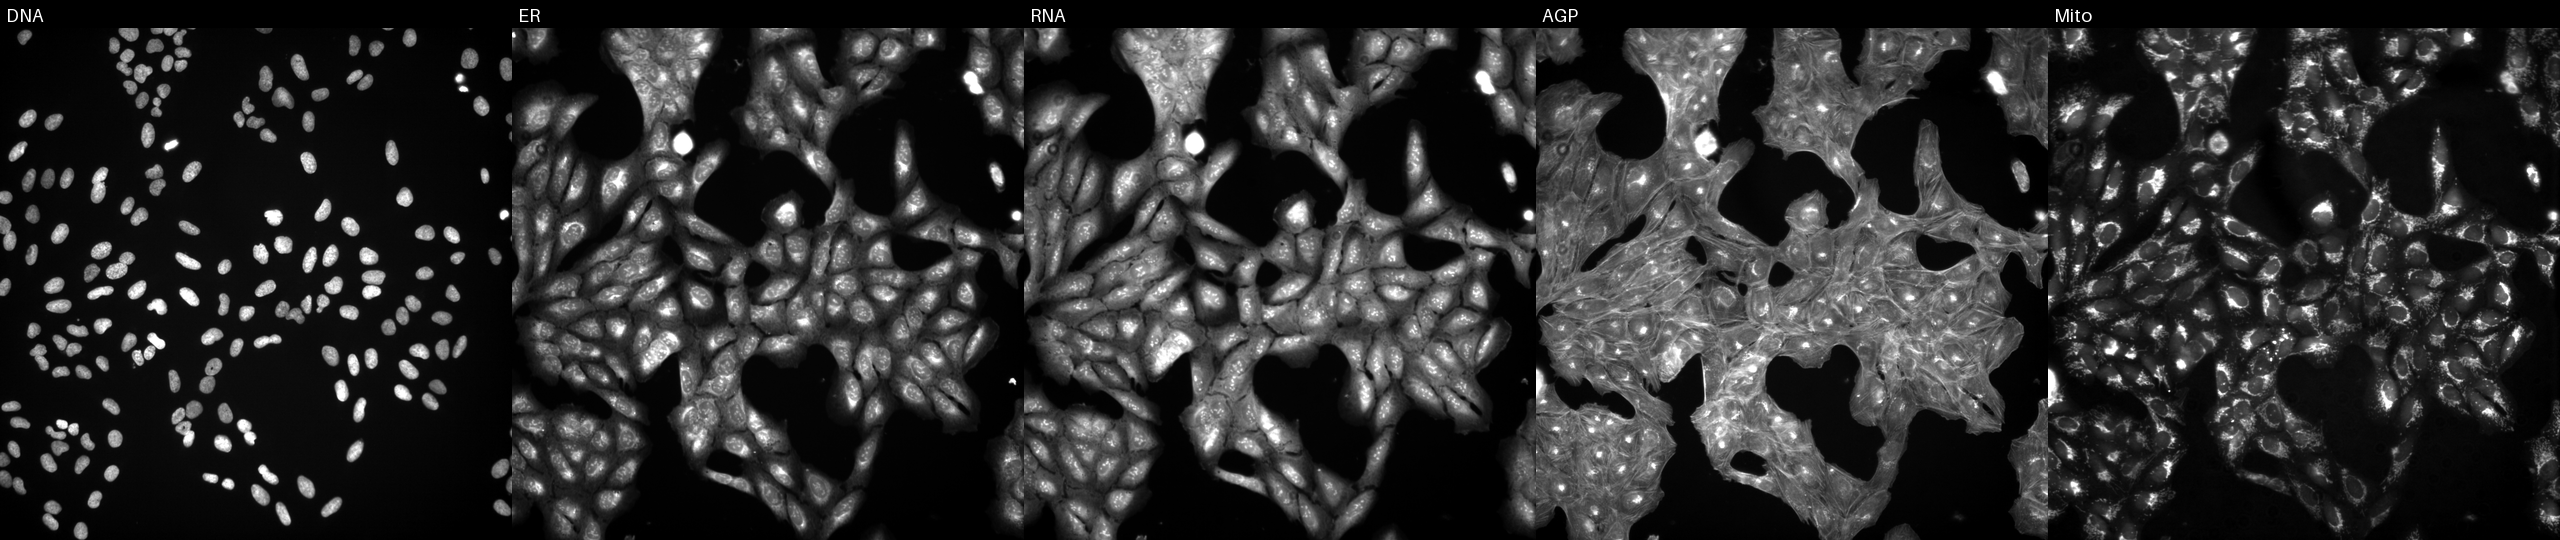
Five-channel Cell Painting image of U2OS cells exposed to DMSO alone as a negative control. The five panels, left to right, show DNA (nuclei); ER (endoplasmic reticulum); RNA (nucleoli and cytoplasmic RNA); AGP (actin cytoskeleton, Golgi, and plasma membrane); Mito (mitochondria).